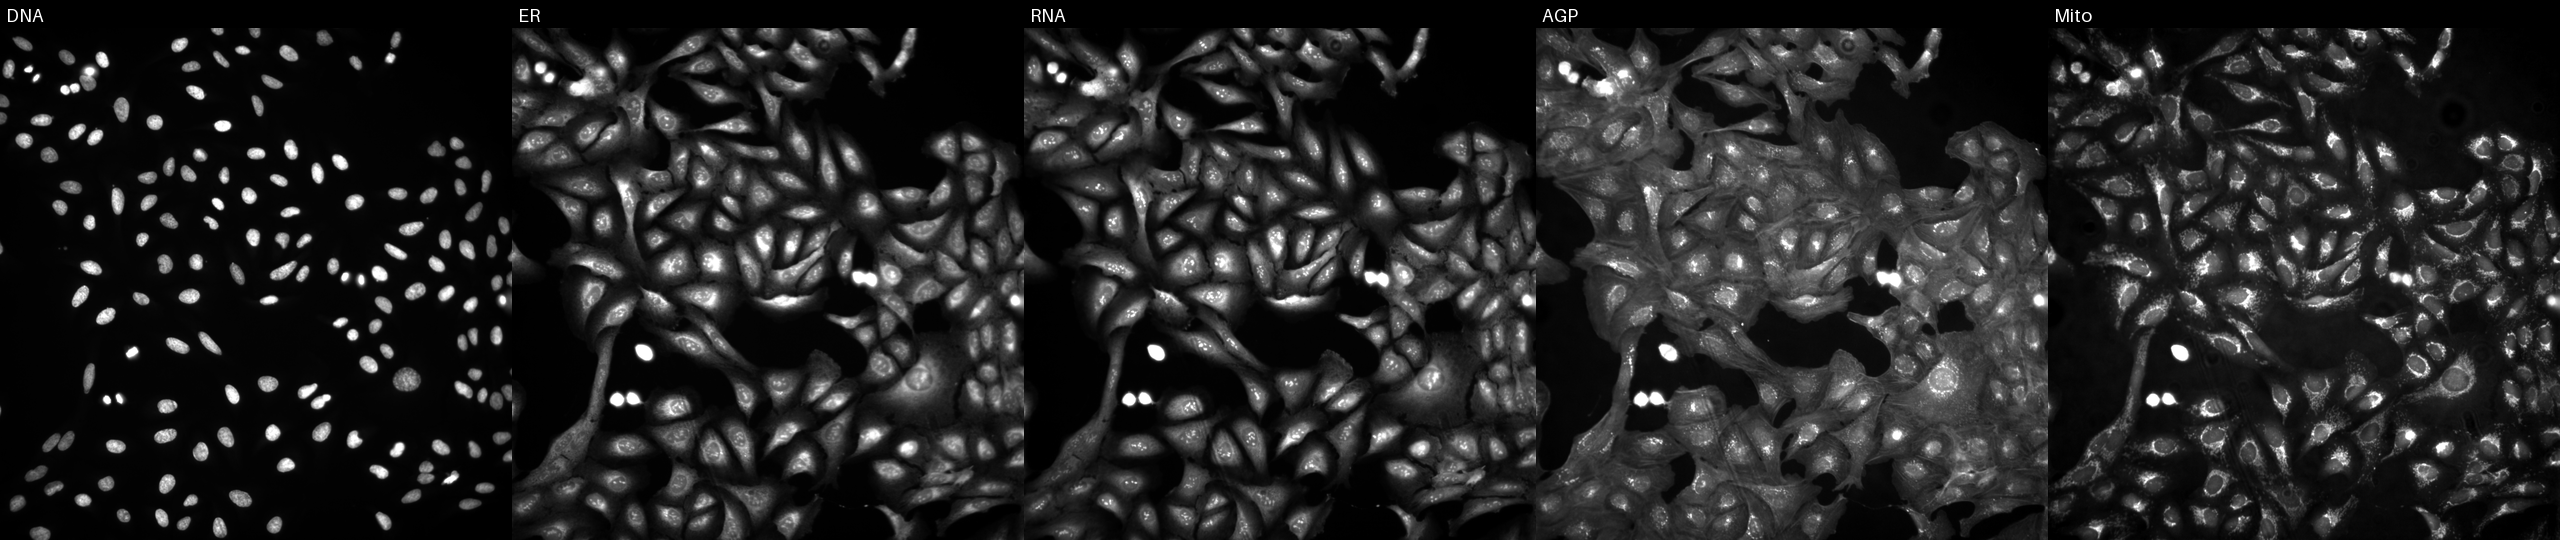
Five-channel Cell Painting image of U2OS cells in an empty control well (no perturbation) (JUMP id JCP2022_999999). The five panels, left to right, show Hoechst 33342, concanavalin A, SYTO 14, phalloidin and WGA, MitoTracker.